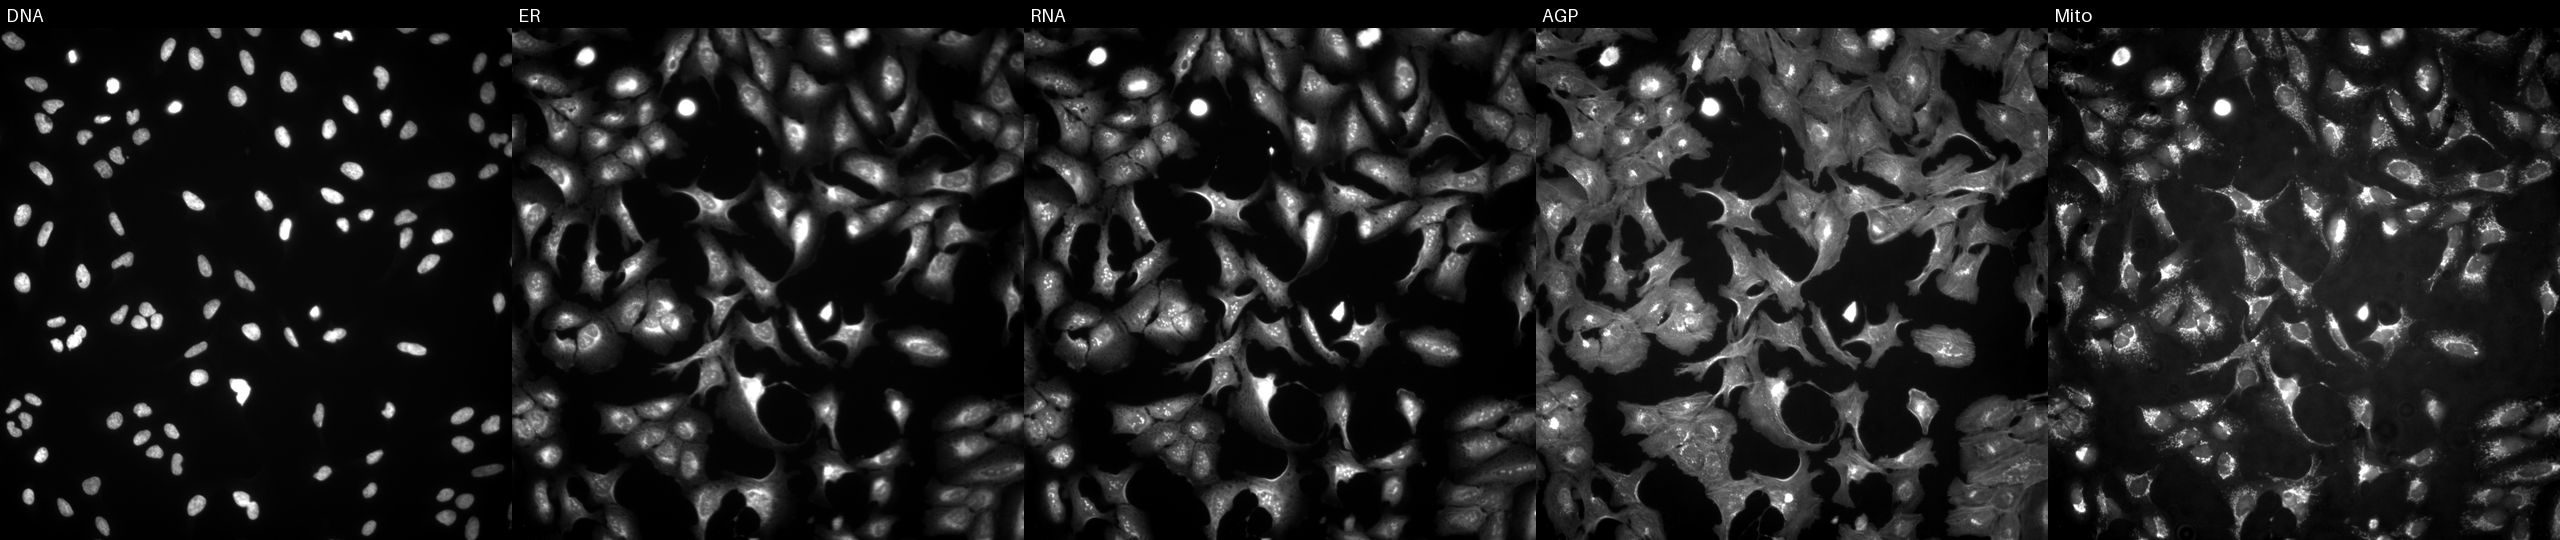
High-content fluorescence microscopy (Cell Painting). Cell line: U2OS. Perturbation: overexpressing SLC25A37 via ORF transduction (JUMP id JCP2022_907739). Panels show, left to right, DNA, ER, RNA, AGP, and Mito.